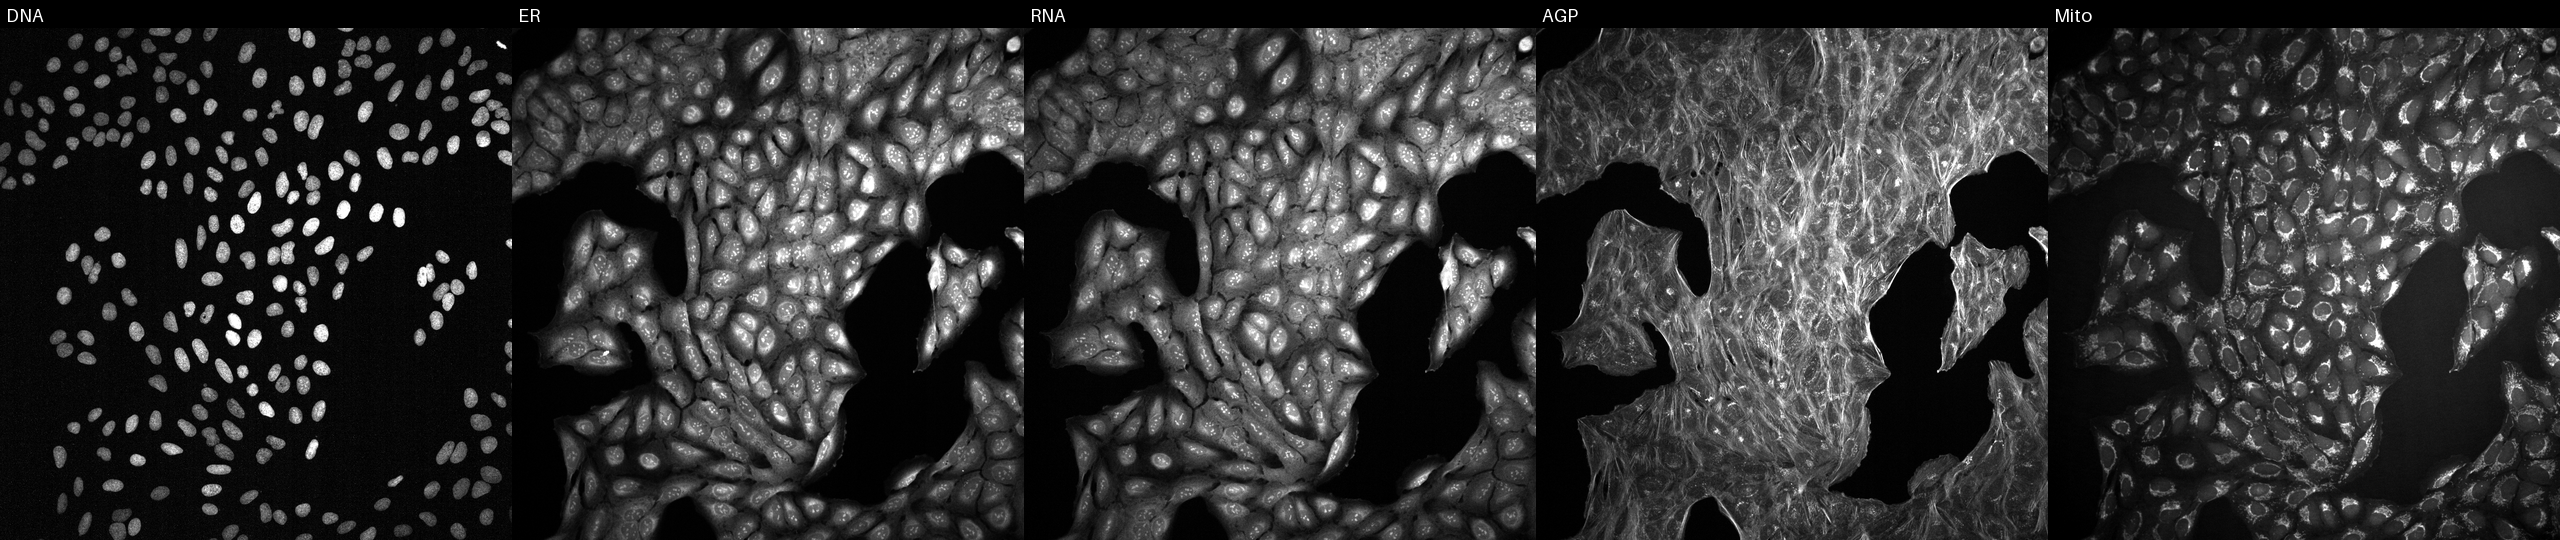
This image strip shows the five Cell Painting channels for a single field of U2OS cells treated with a small-molecule compound (InChIKey SNICXCGAKADSCV-UHFFFAOYSA-N) [SMILES: CN1CCCC1c1cccnc1] (JUMP id JCP2022_084364). Panels show, left to right, DNA, ER, RNA, AGP, and Mito. Source 2, plate 1053599503, well P02.